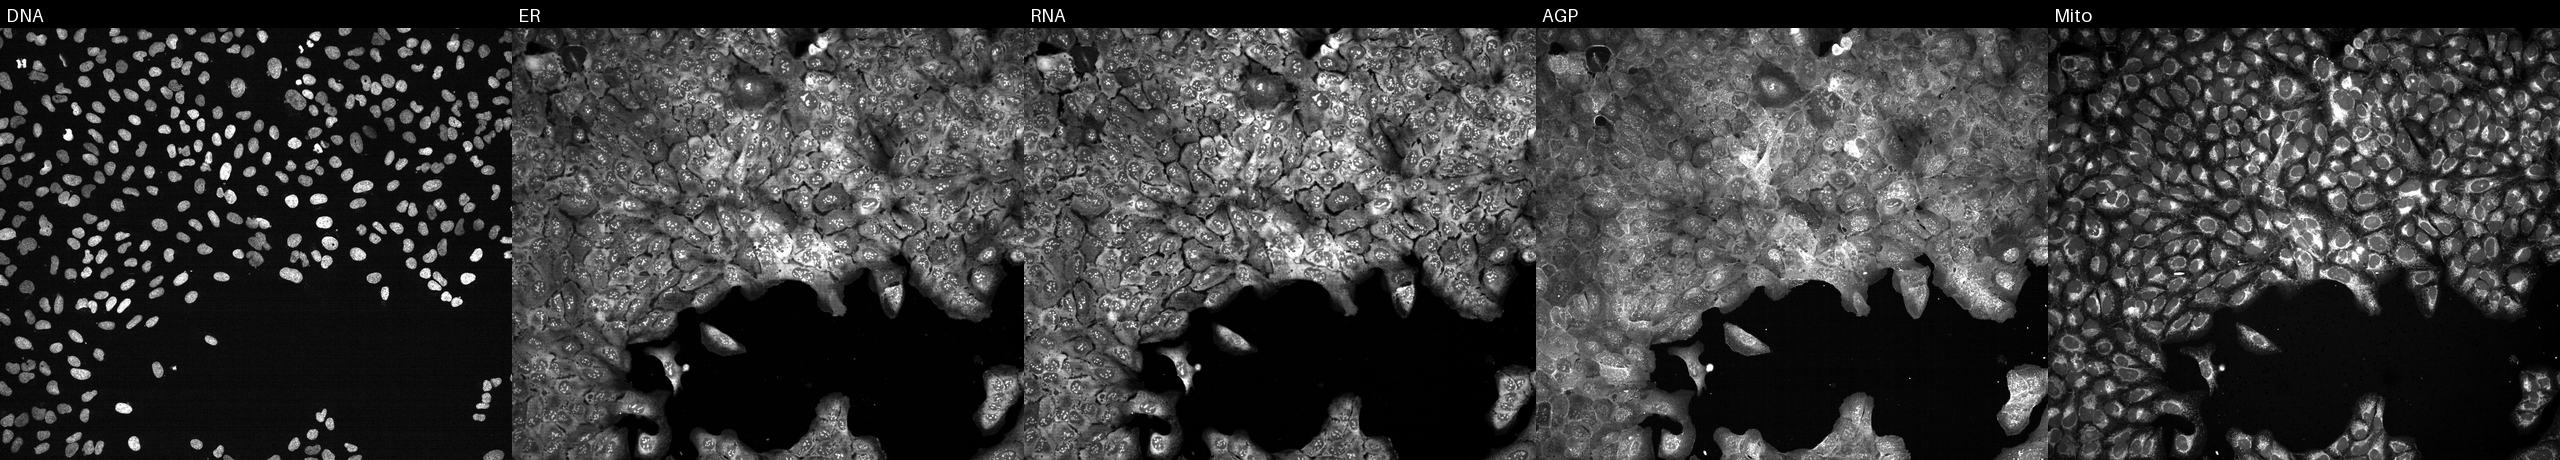
Five-channel Cell Painting image of U2OS cells following CRISPR knockout of EIF3H (JUMP id JCP2022_802063). From left to right: Hoechst 33342, concanavalin A, SYTO 14, phalloidin and WGA, MitoTracker. Source 13, plate CP-CC9-R4-04, well J10.